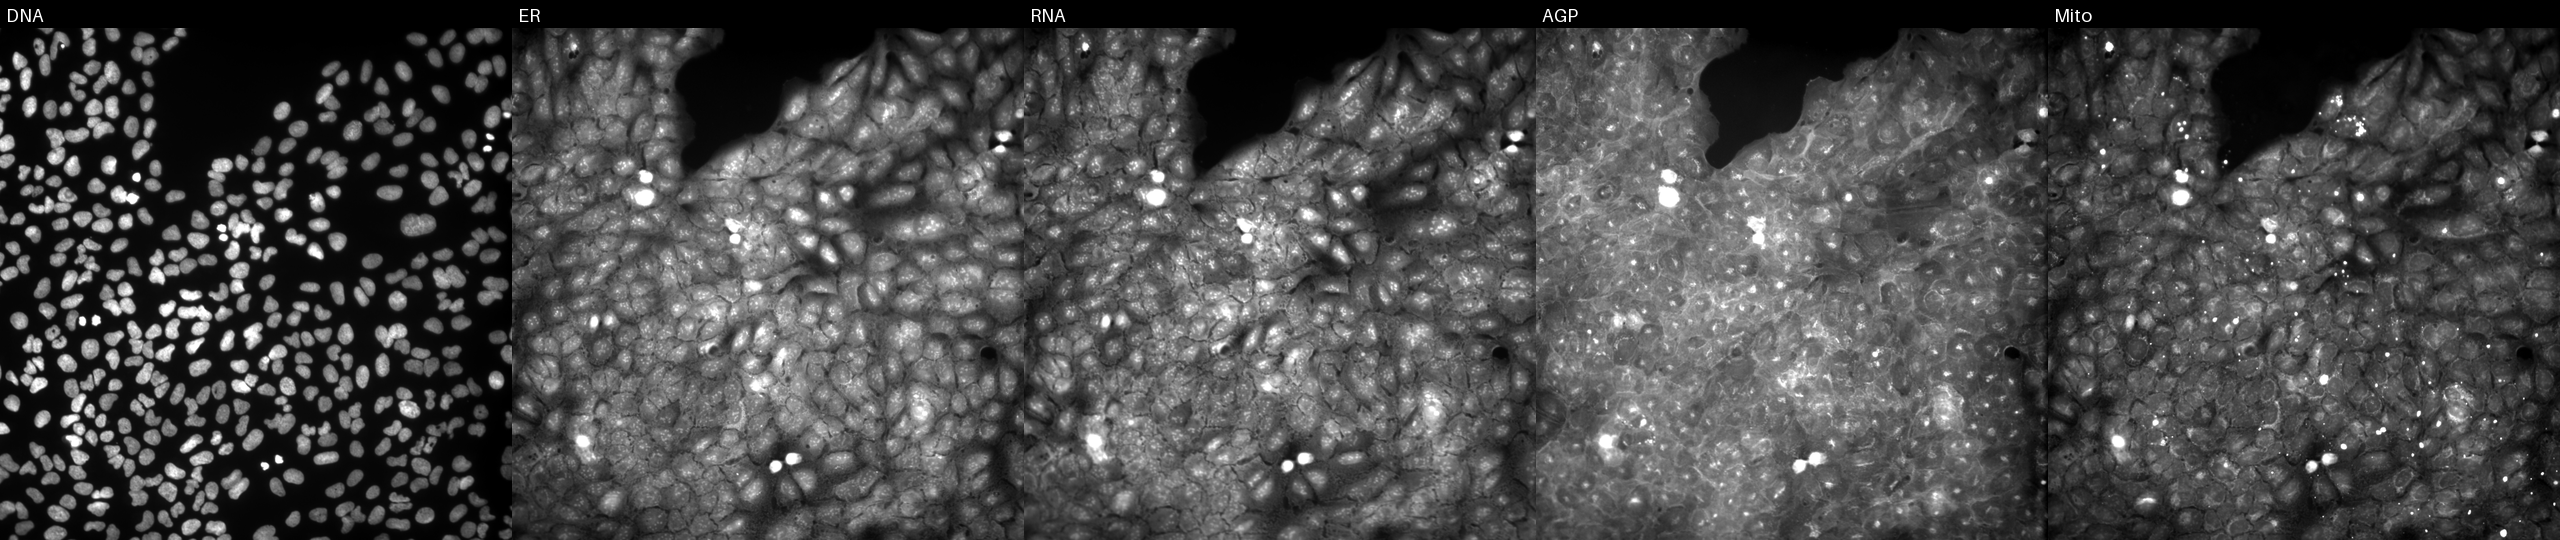
Five-channel Cell Painting image of U2OS cells treated with aloxistatin (positive-control compound). Panels show, left to right, DNA (nuclei); ER (endoplasmic reticulum); RNA (nucleoli and cytoplasmic RNA); AGP (actin cytoskeleton, Golgi, and plasma membrane); Mito (mitochondria).